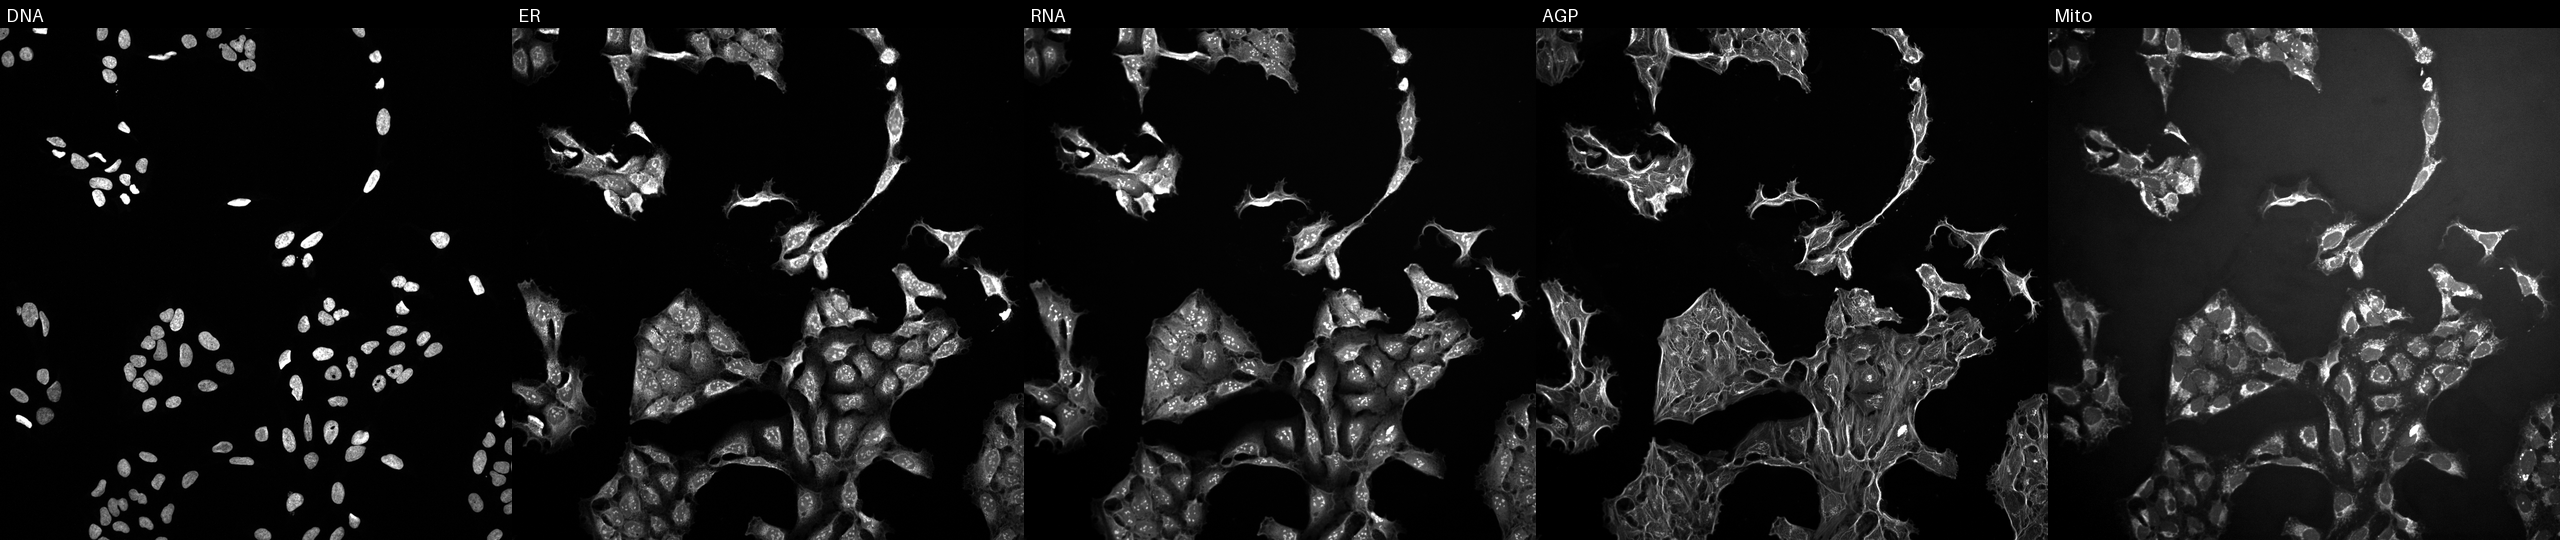
High-content fluorescence microscopy (Cell Painting). Cell line: U2OS. Perturbation: exposed to a small-molecule compound (JUMP id JCP2022_050516). Panels show, left to right, DNA (nuclei); ER (endoplasmic reticulum); RNA (nucleoli and cytoplasmic RNA); AGP (actin cytoskeleton, Golgi, and plasma membrane); Mito (mitochondria). Source 10, plate Dest210726-160150, well P23.